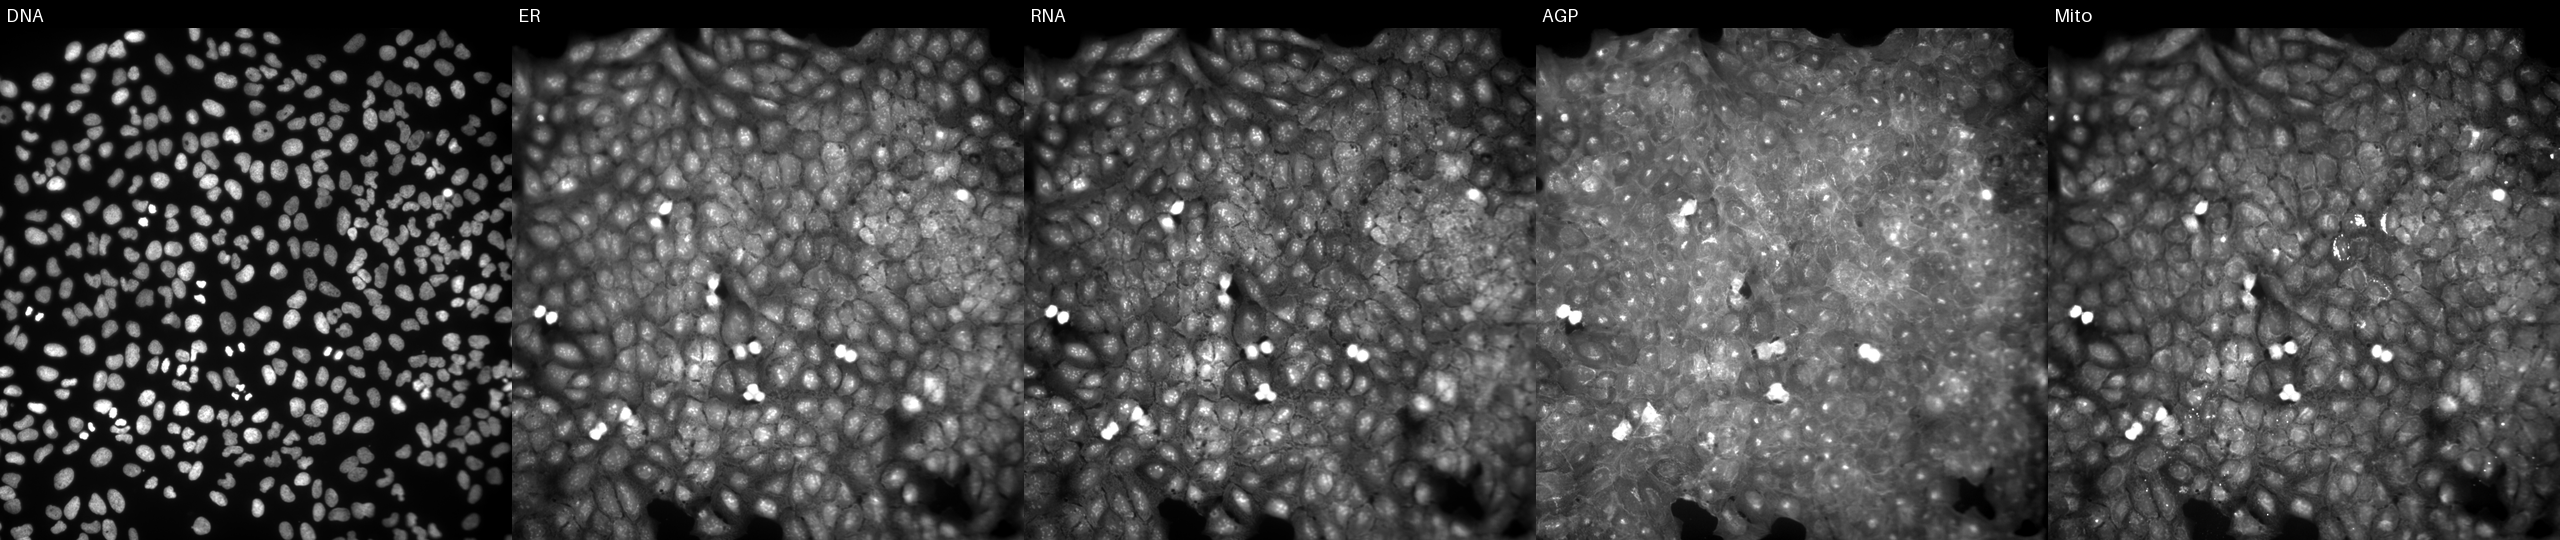
Channels (left→right): DNA (nuclei); ER (endoplasmic reticulum); RNA (nucleoli and cytoplasmic RNA); AGP (actin cytoskeleton, Golgi, and plasma membrane); Mito (mitochondria). U2OS osteosarcoma cells exposed to DMSO alone as a negative control. Cell Painting assay, JUMP-CP dataset. Source 9, plate GR00003382, well AA47.